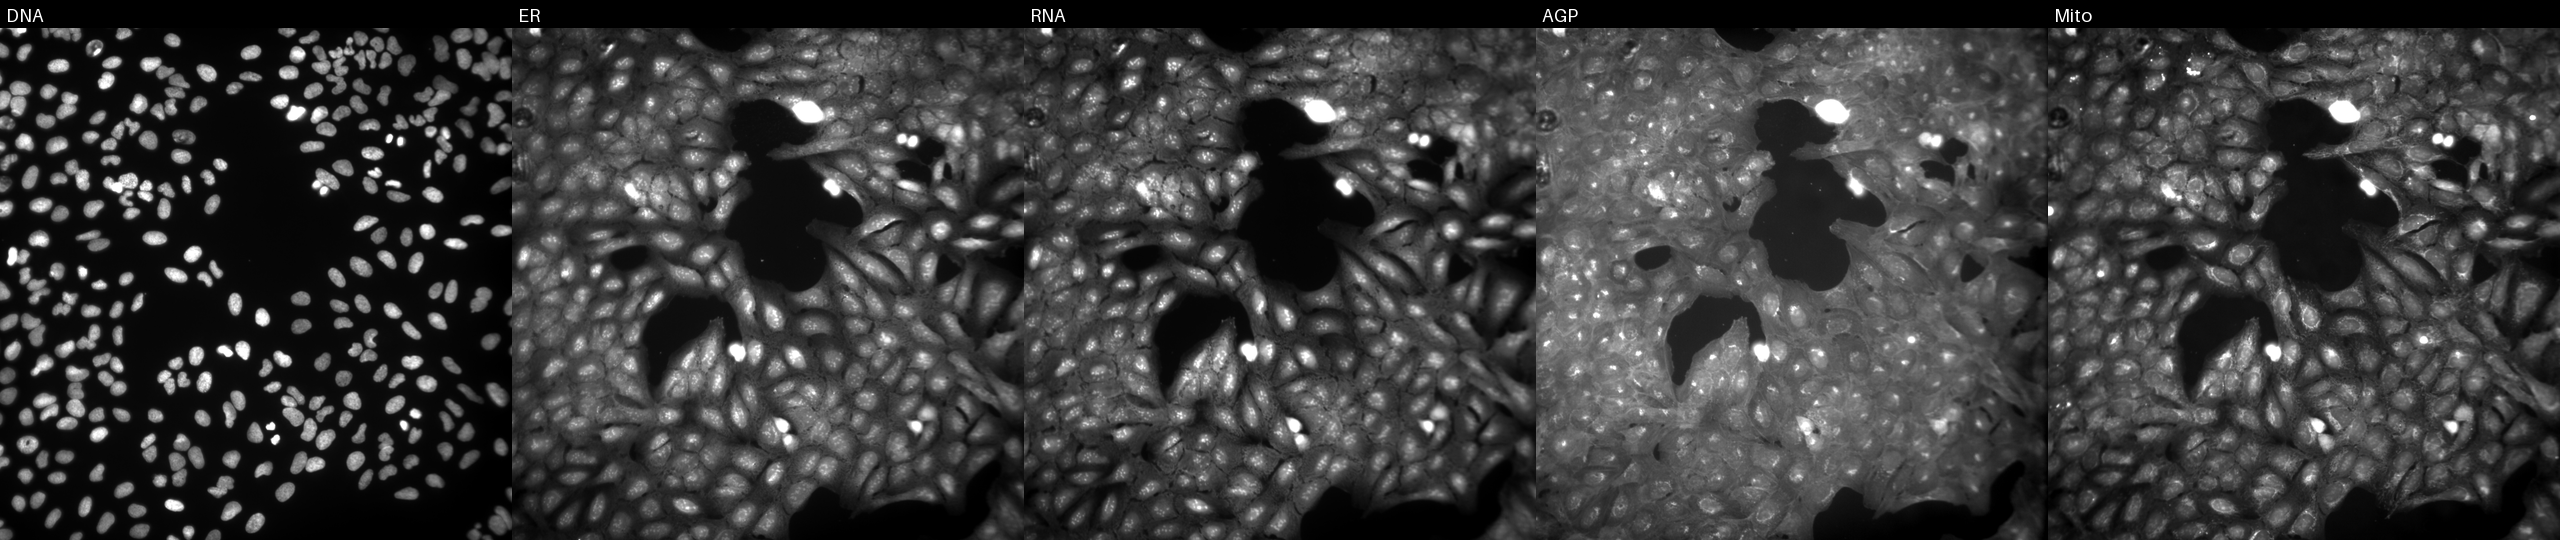
Channels (left→right): DNA (nuclei); ER (endoplasmic reticulum); RNA (nucleoli and cytoplasmic RNA); AGP (actin cytoskeleton, Golgi, and plasma membrane); Mito (mitochondria). U2OS osteosarcoma cells exposed to a small-molecule compound (InChIKey RBPCOBANNCRIGB-UHFFFAOYSA-N). Cell Painting assay, JUMP-CP dataset.